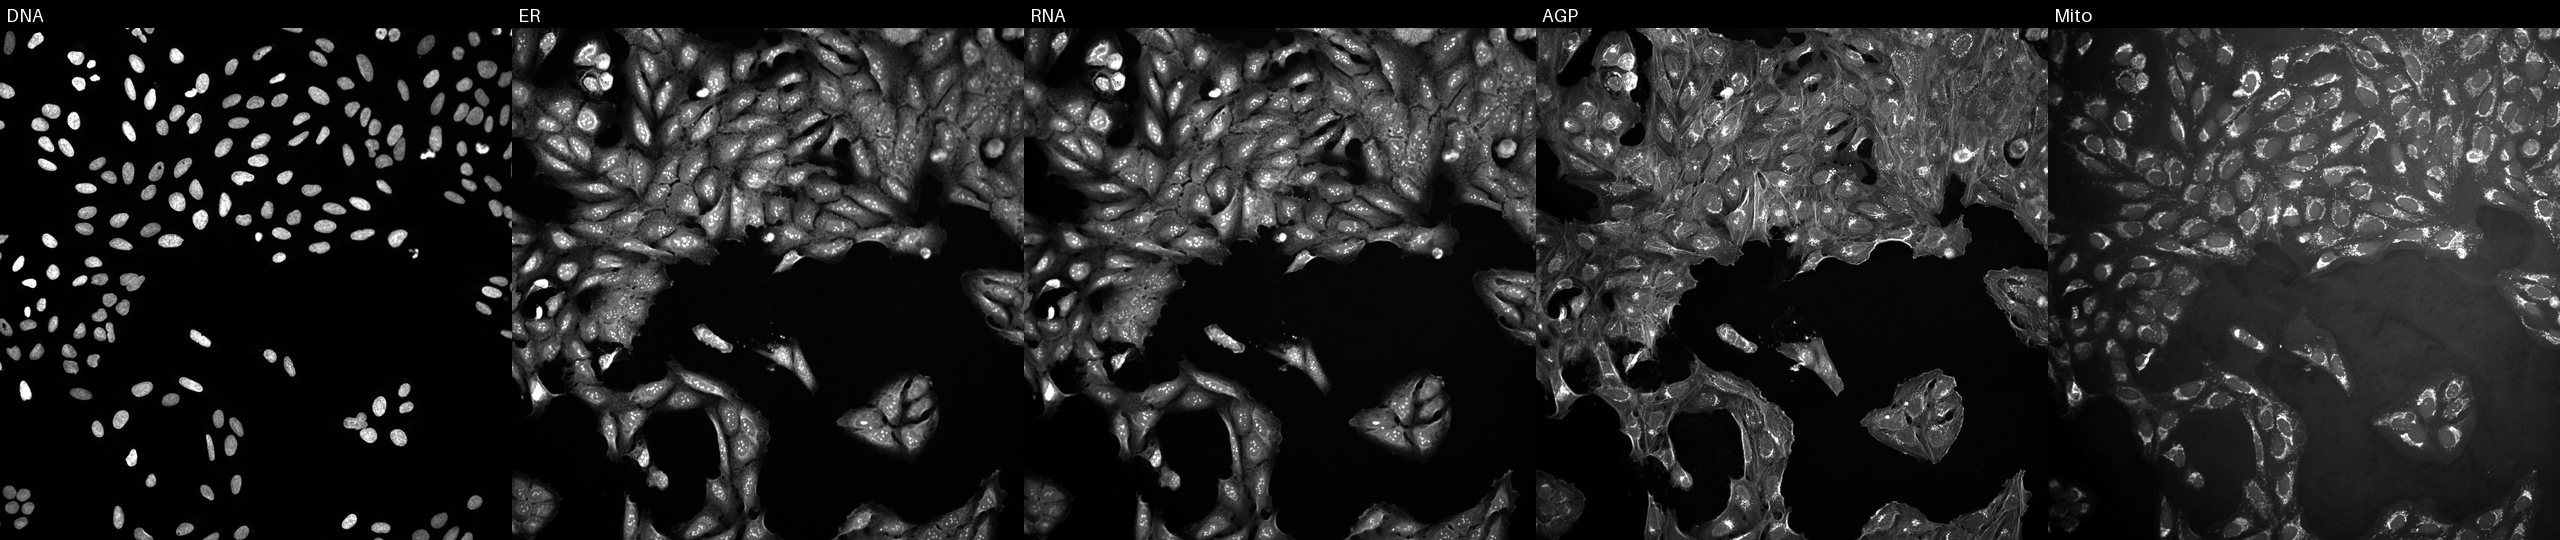
JUMP Cell Painting — COMPOUND plate. U2OS cells treated with a small-molecule compound [SMILES: Cc1ccc(-n2c(SC(C)C(=O)NC(N)=O)nc3ccccc32)cc1] (JUMP id JCP2022_048626). Channels (left→right): DNA, ER, RNA, AGP, and Mito.